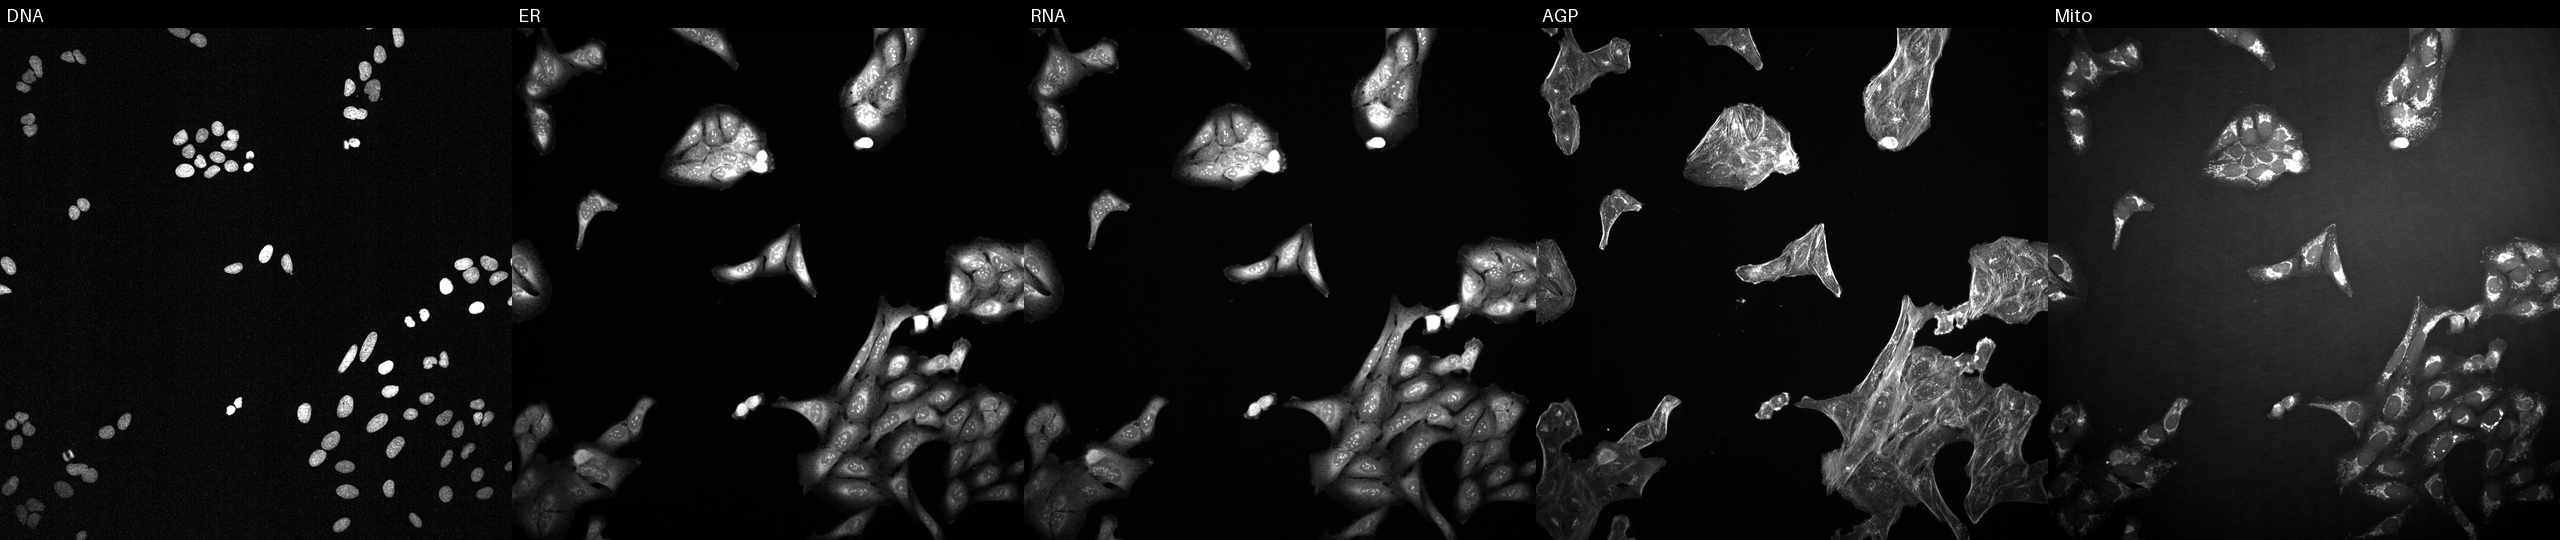
Five-channel Cell Painting image of U2OS cells perturbed with a small-molecule compound (InChIKey PWKSKIMOESPYIA-UHFFFAOYSA-N). Panels show, left to right, DNA, ER, RNA, AGP, and Mito. Source 2, plate 1053599503, well A10.